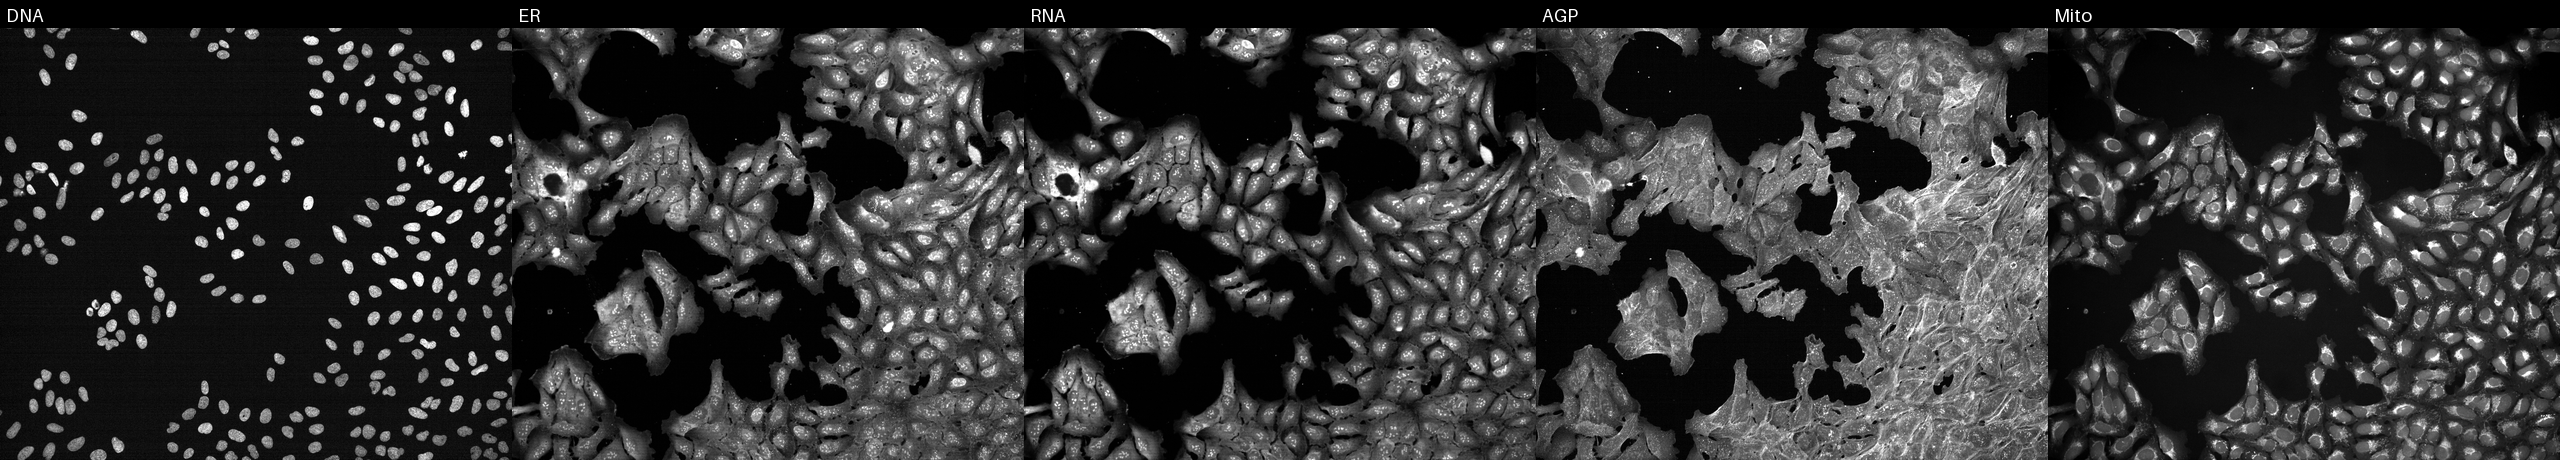
U2OS cells, Cell Painting assay, exposed to DMSO alone as a negative control. From left to right: DNA (nuclei); ER (endoplasmic reticulum); RNA (nucleoli and cytoplasmic RNA); AGP (actin cytoskeleton, Golgi, and plasma membrane); Mito (mitochondria). Each panel is percentile-stretched 16-bit fluorescence.